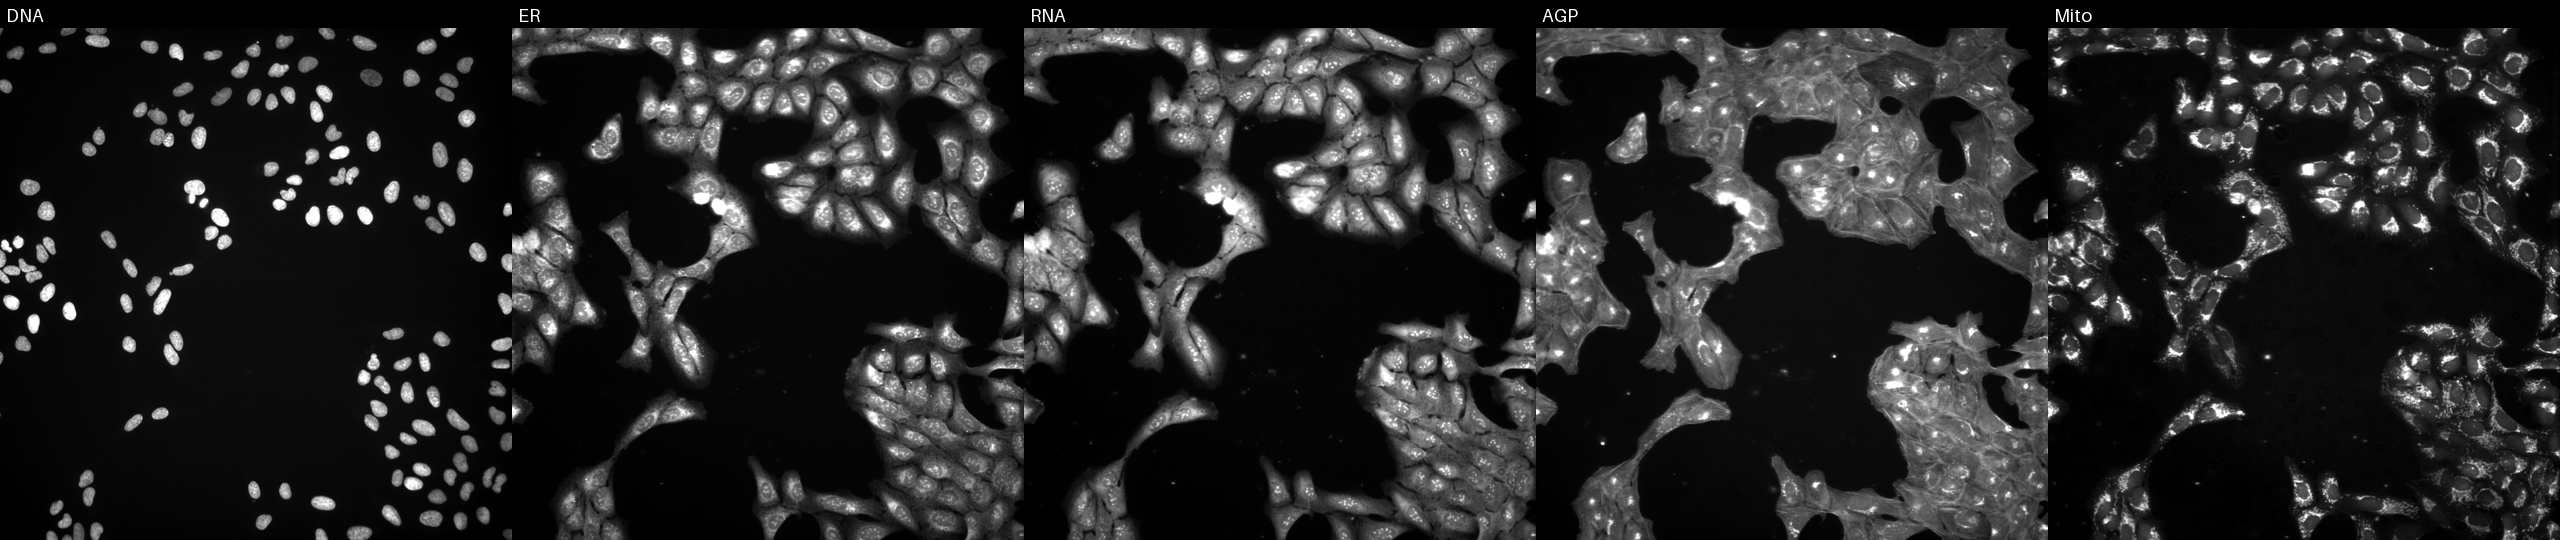
The five panels, left to right, show DNA, ER, RNA, AGP, and Mito. U2OS osteosarcoma cells treated with DMSO vehicle only (negative control) (JUMP id JCP2022_033924). Cell Painting assay, JUMP-CP dataset. Source 3, plate JCPQC052, well M13.